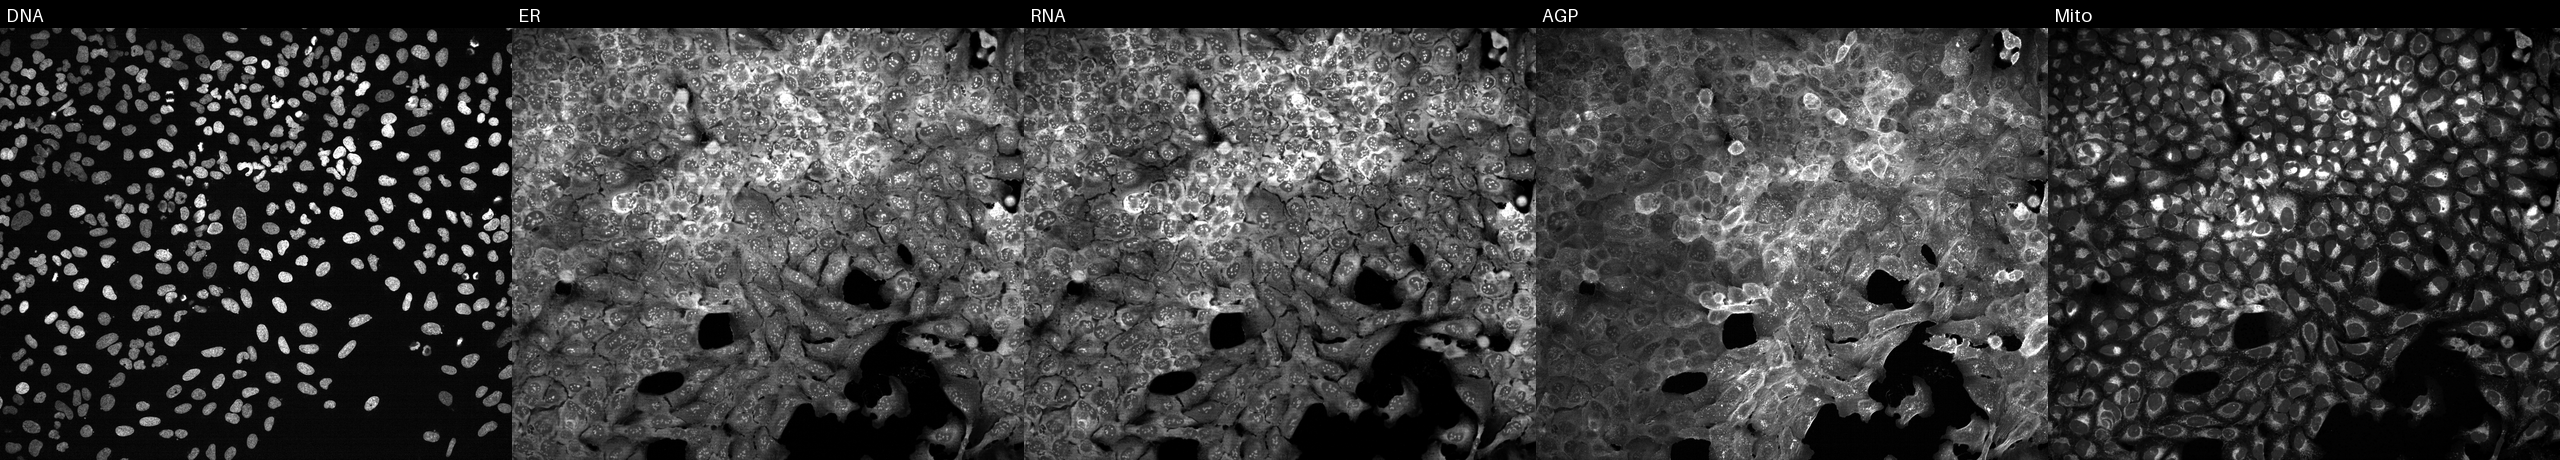
This image strip shows the five Cell Painting channels for a single field of U2OS cells CRISPR-edited to disrupt CAPN13 (JUMP id JCP2022_801042). From left to right: DNA, ER, RNA, AGP, and Mito.